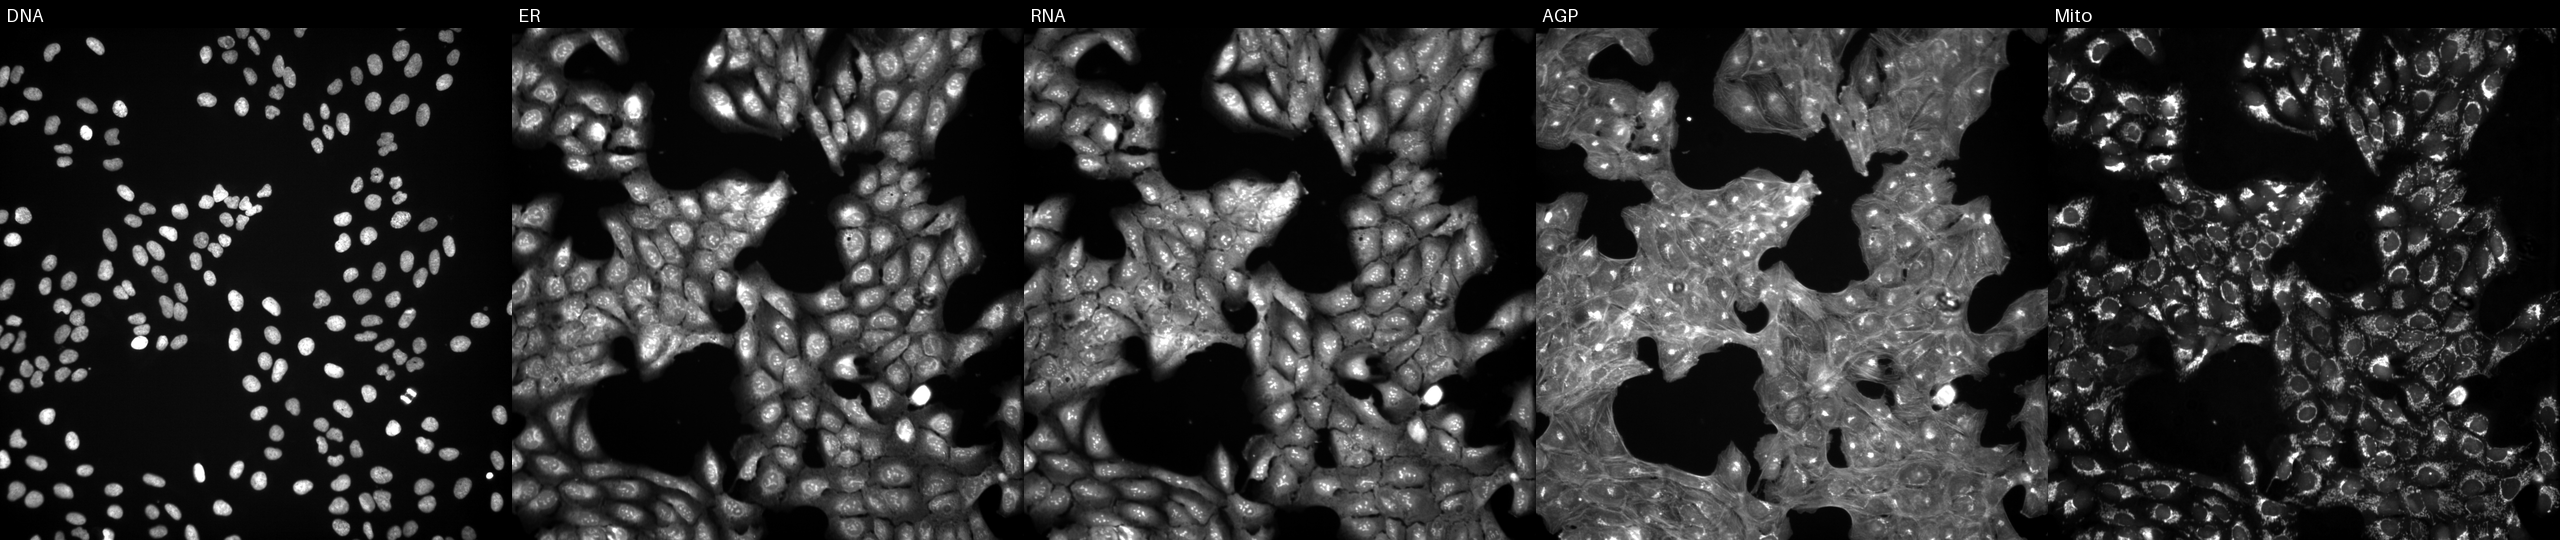
U2OS cells, Cell Painting assay, exposed to a small-molecule compound. Panels show, left to right, DNA, ER, RNA, AGP, and Mito. Each panel is percentile-stretched 16-bit fluorescence. Source 3, plate JCPQC051, well E21.